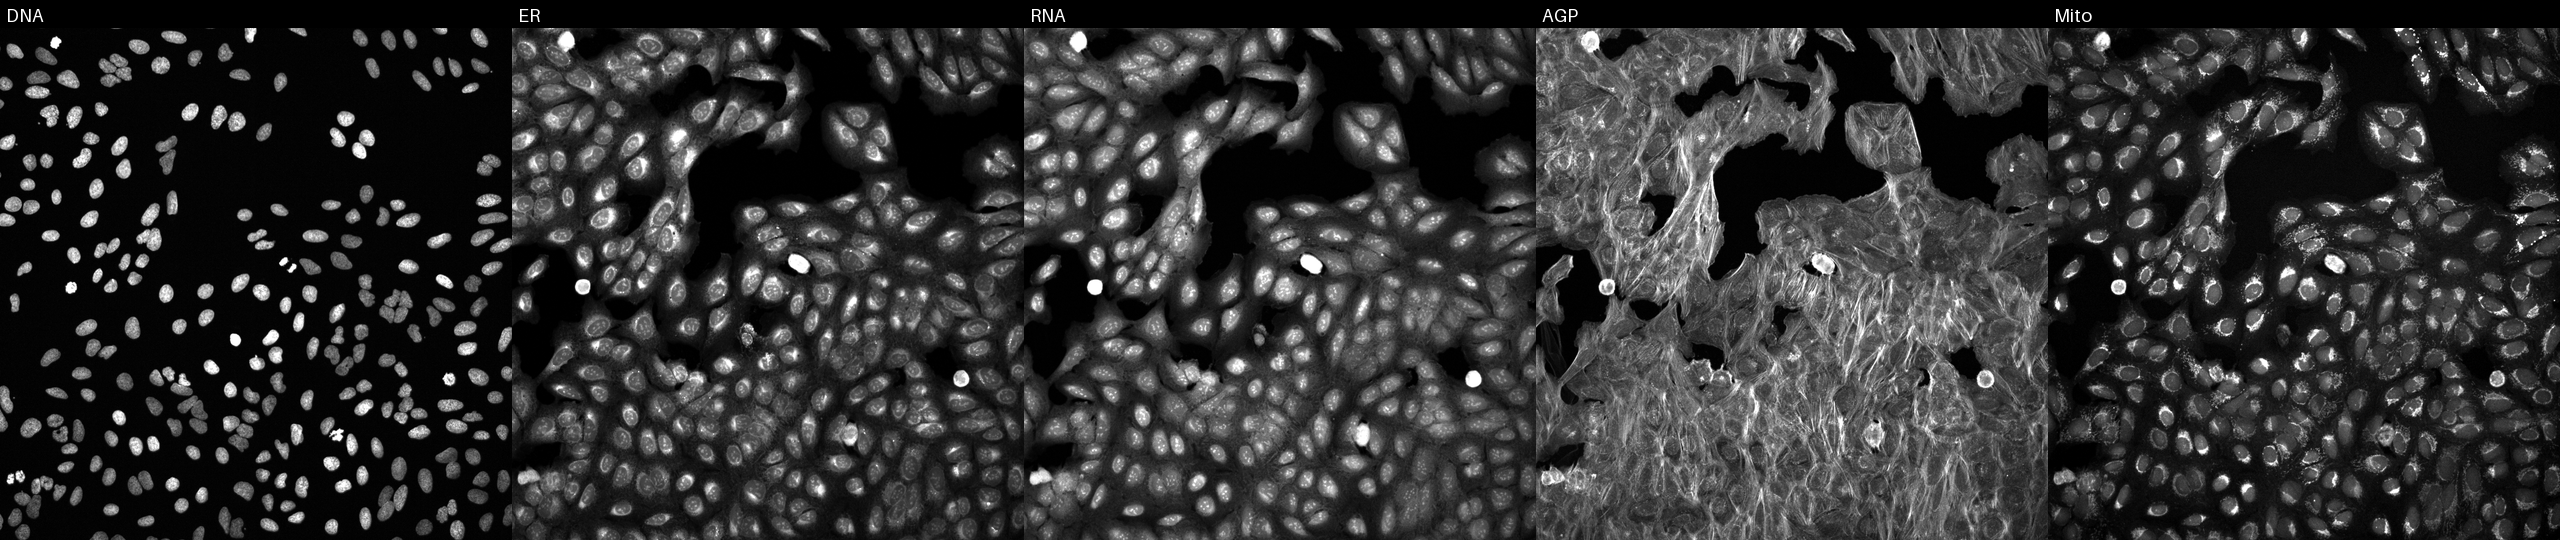
High-content fluorescence microscopy (Cell Painting). Cell line: U2OS. Perturbation: perturbed with a small-molecule compound (InChIKey IBAQFPQHRJAVAV-UHFFFAOYSA-N) (JUMP id JCP2022_033936). The five panels, left to right, show DNA, ER, RNA, AGP, and Mito.